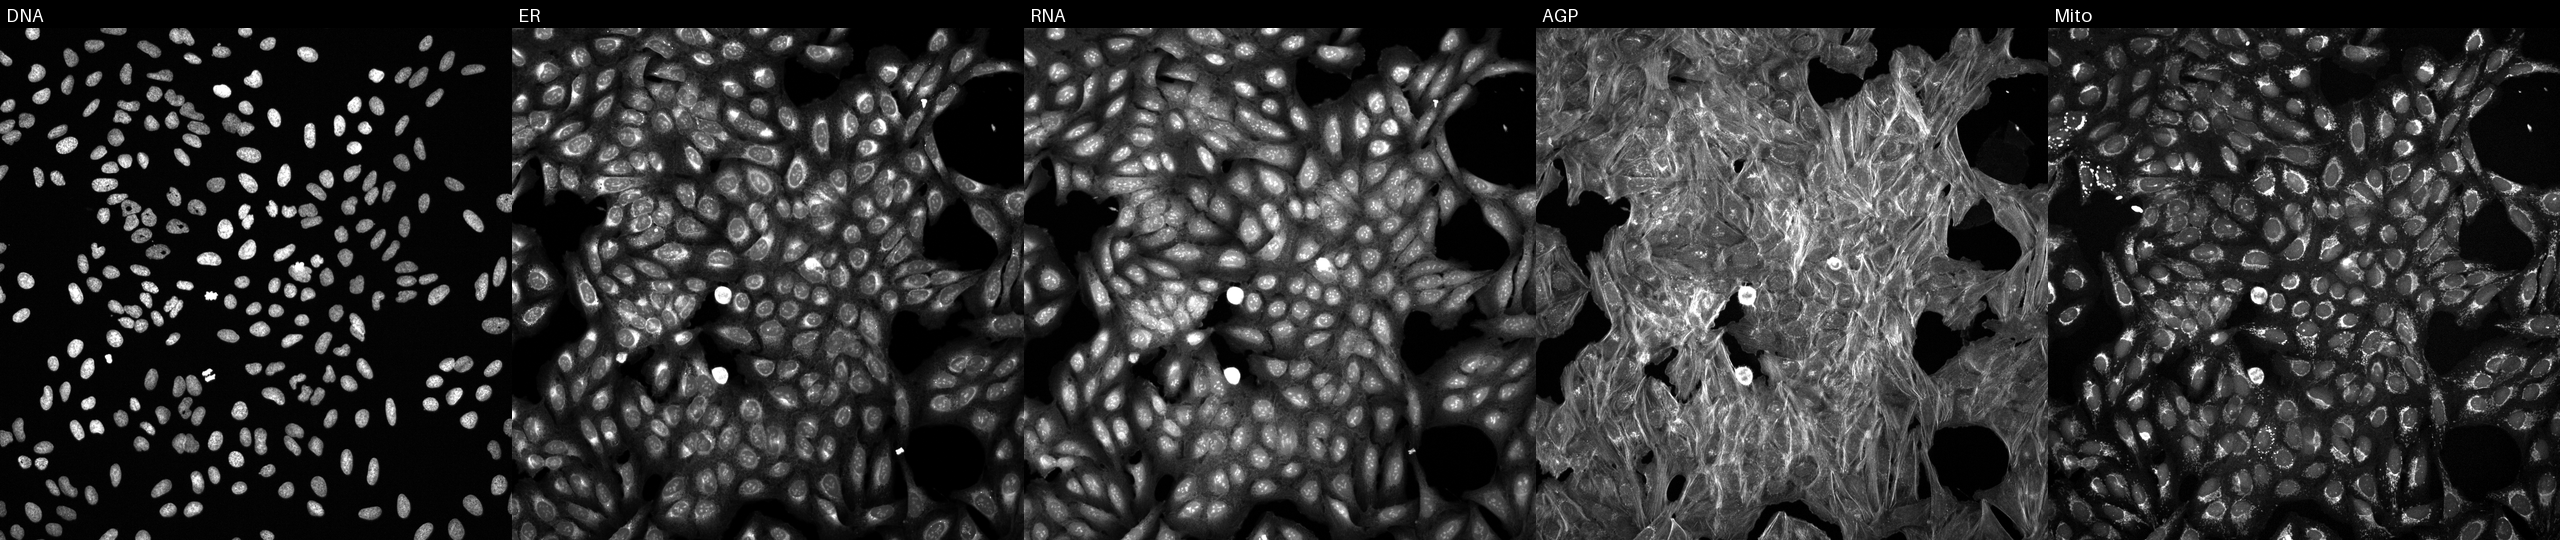
JUMP Cell Painting — COMPOUND plate. U2OS cells treated with a small-molecule compound (InChIKey ZZXIIFLCABKHAJ-UHFFFAOYSA-N) (JUMP id JCP2022_116736). Panels show, left to right, Hoechst 33342, concanavalin A, SYTO 14, phalloidin and WGA, MitoTracker.